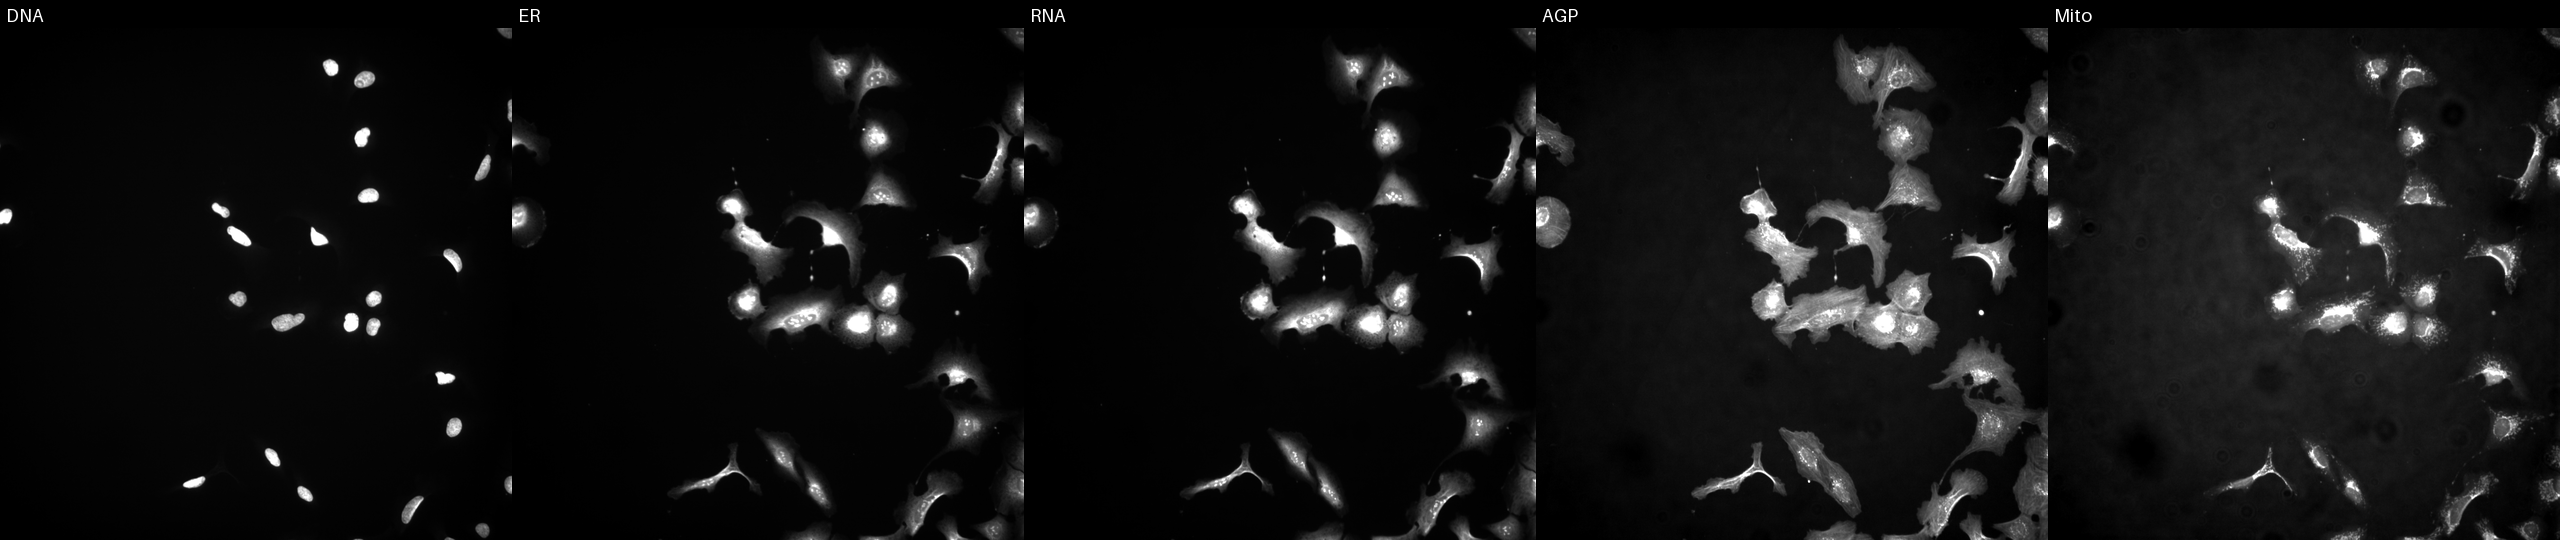
JUMP Cell Painting — ORF plate. U2OS cells transduced with an ORF construct for CDIPT. Channels (left→right): DNA, ER, RNA, AGP, and Mito.